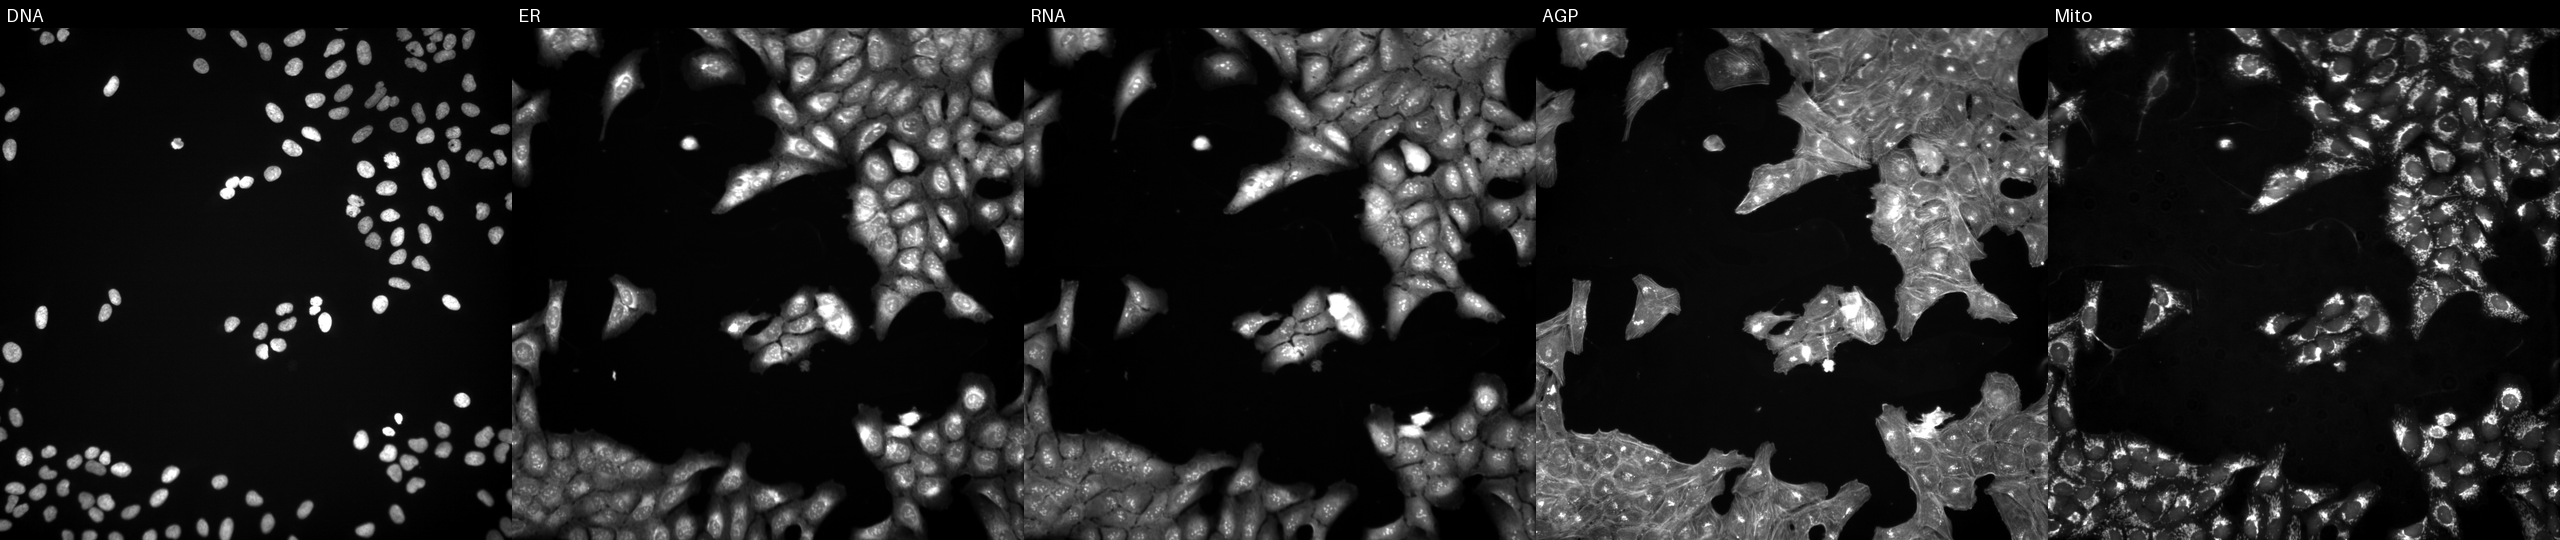
Panels show, left to right, Hoechst 33342, concanavalin A, SYTO 14, phalloidin and WGA, MitoTracker. U2OS osteosarcoma cells treated with DMSO vehicle only (negative control). Cell Painting assay, JUMP-CP dataset. Source 3, plate JCPQC051, well P11.